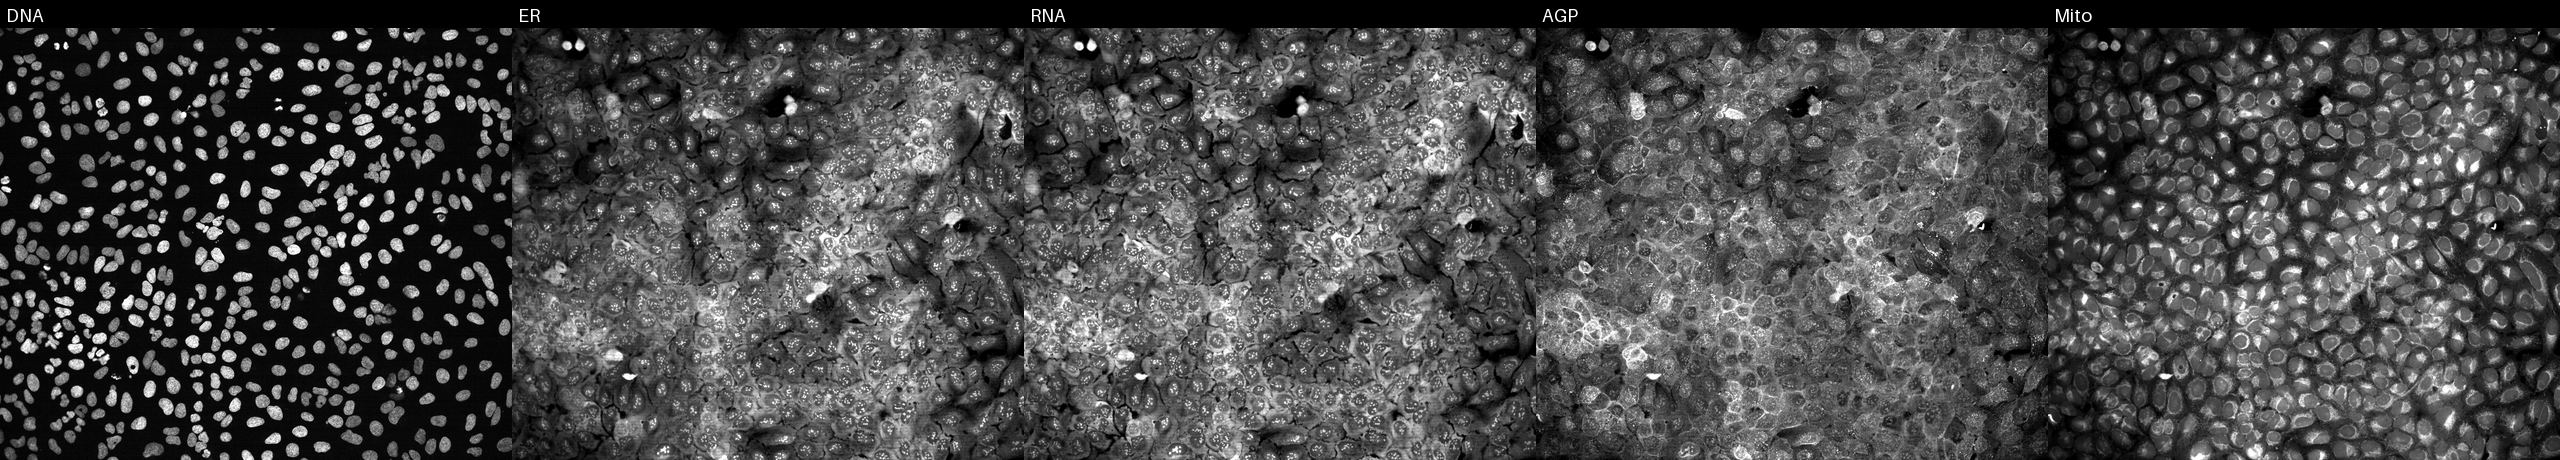
Channels (left→right): Hoechst 33342, concanavalin A, SYTO 14, phalloidin and WGA, MitoTracker. U2OS osteosarcoma cells with SDSL knocked out by CRISPR (JUMP id JCP2022_806242). Cell Painting assay, JUMP-CP dataset.